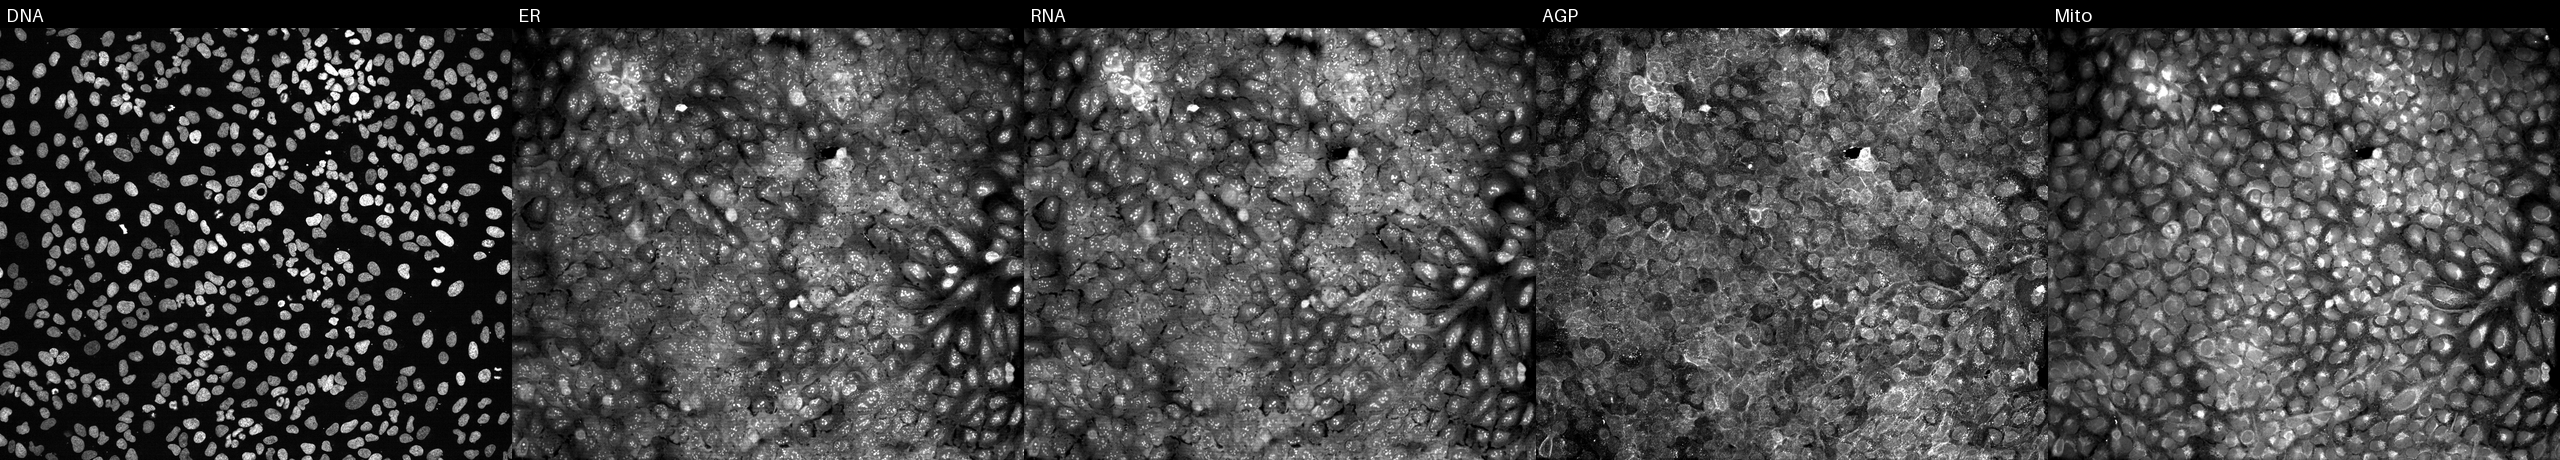
JUMP Cell Painting — CRISPR plate. U2OS cells with ATP6V1C1 knocked out by CRISPR (JUMP id JCP2022_800736). The five panels, left to right, show Hoechst 33342, concanavalin A, SYTO 14, phalloidin and WGA, MitoTracker.